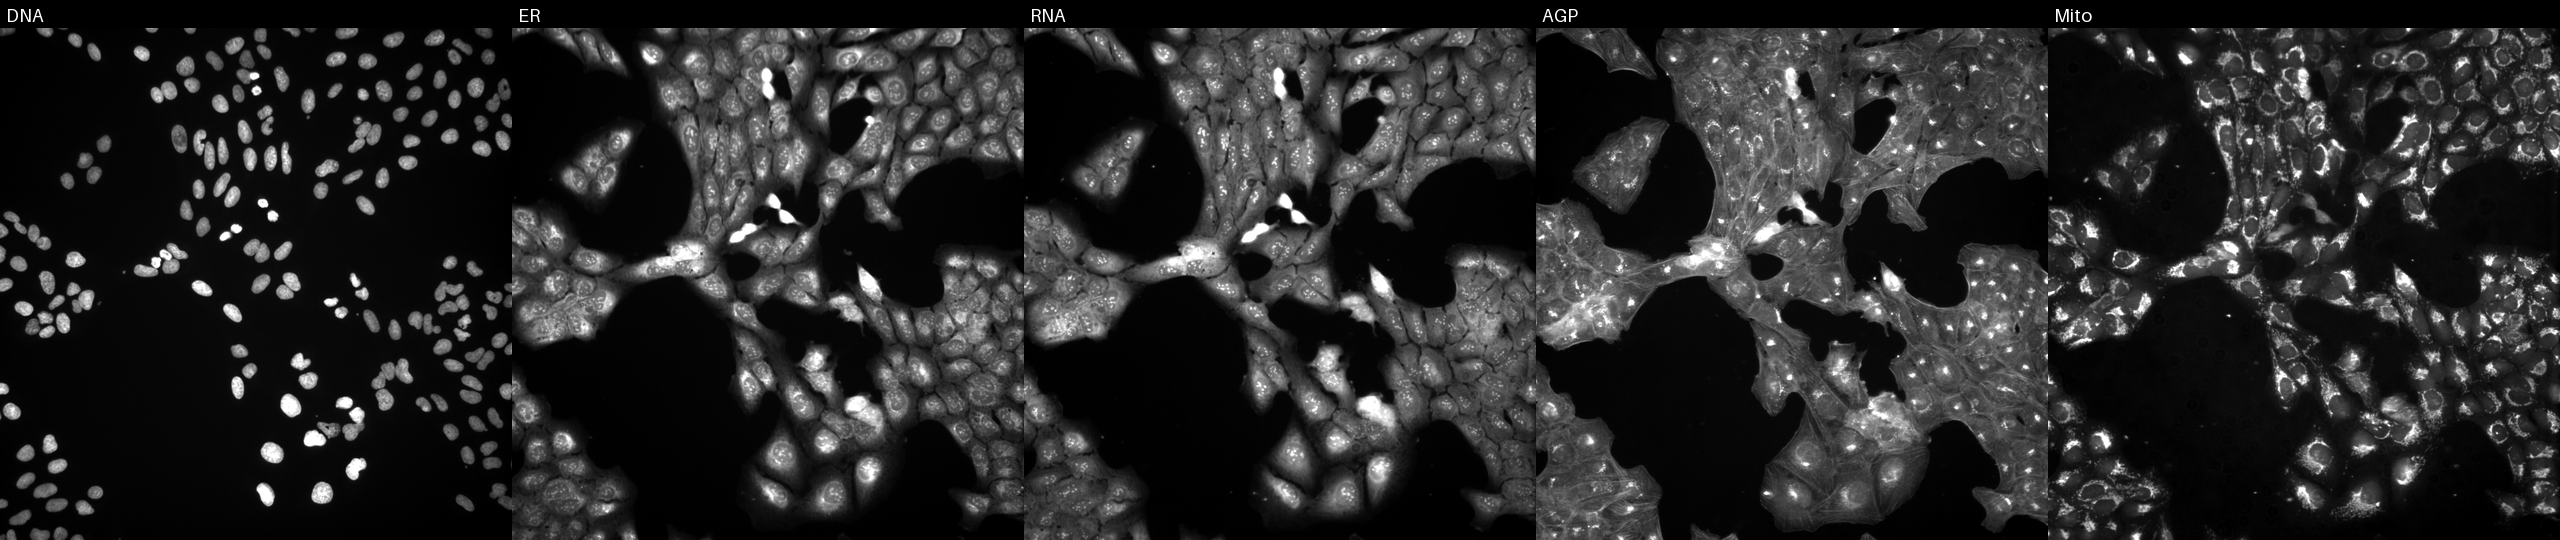
High-content fluorescence microscopy (Cell Painting). Cell line: U2OS. Perturbation: treated with a small-molecule compound (InChIKey HWHLPVGTWGOCJO-UHFFFAOYSA-N) (JUMP id JCP2022_033012). From left to right: DNA (nuclei); ER (endoplasmic reticulum); RNA (nucleoli and cytoplasmic RNA); AGP (actin cytoskeleton, Golgi, and plasma membrane); Mito (mitochondria).